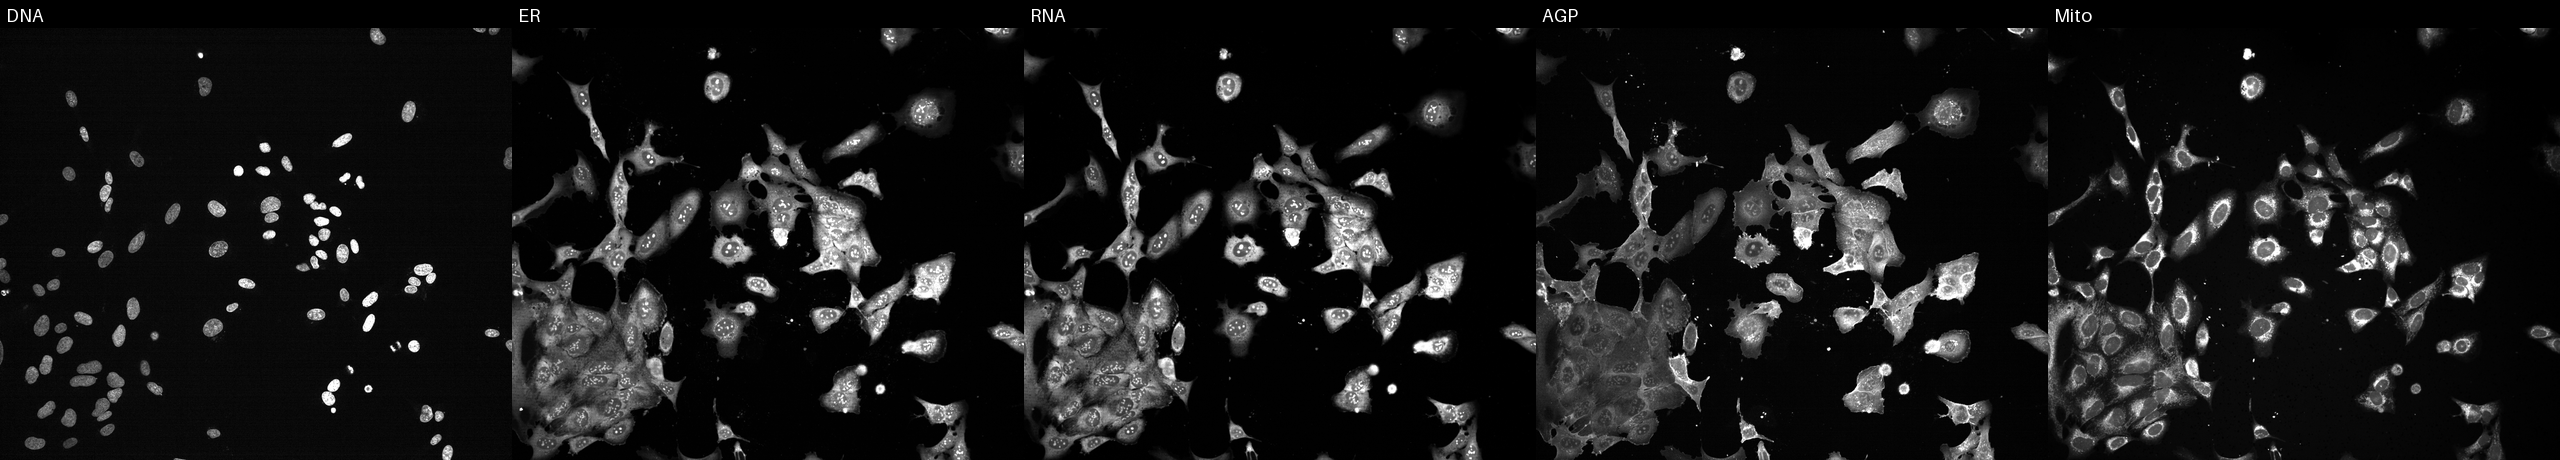
Five-channel Cell Painting image of U2OS cells CRISPR-edited to disrupt PSMD7. Panels show, left to right, DNA, ER, RNA, AGP, and Mito. Source 13, plate CP-CC9-R6-19, well E03.